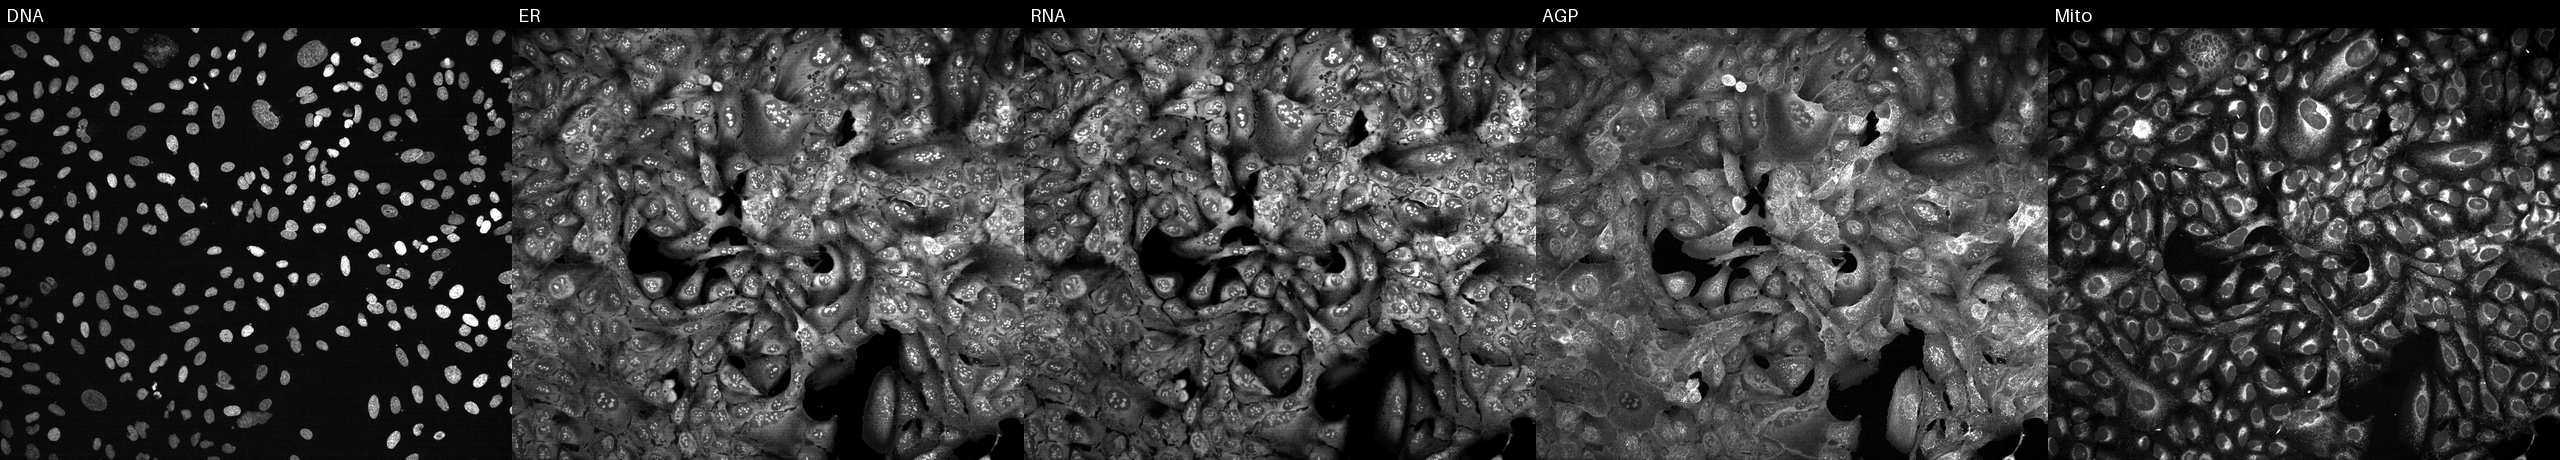
U2OS cells, Cell Painting assay, CRISPR-edited to disrupt AOAH (JUMP id JCP2022_800498). The five panels, left to right, show Hoechst 33342, concanavalin A, SYTO 14, phalloidin and WGA, MitoTracker. Each panel is percentile-stretched 16-bit fluorescence.